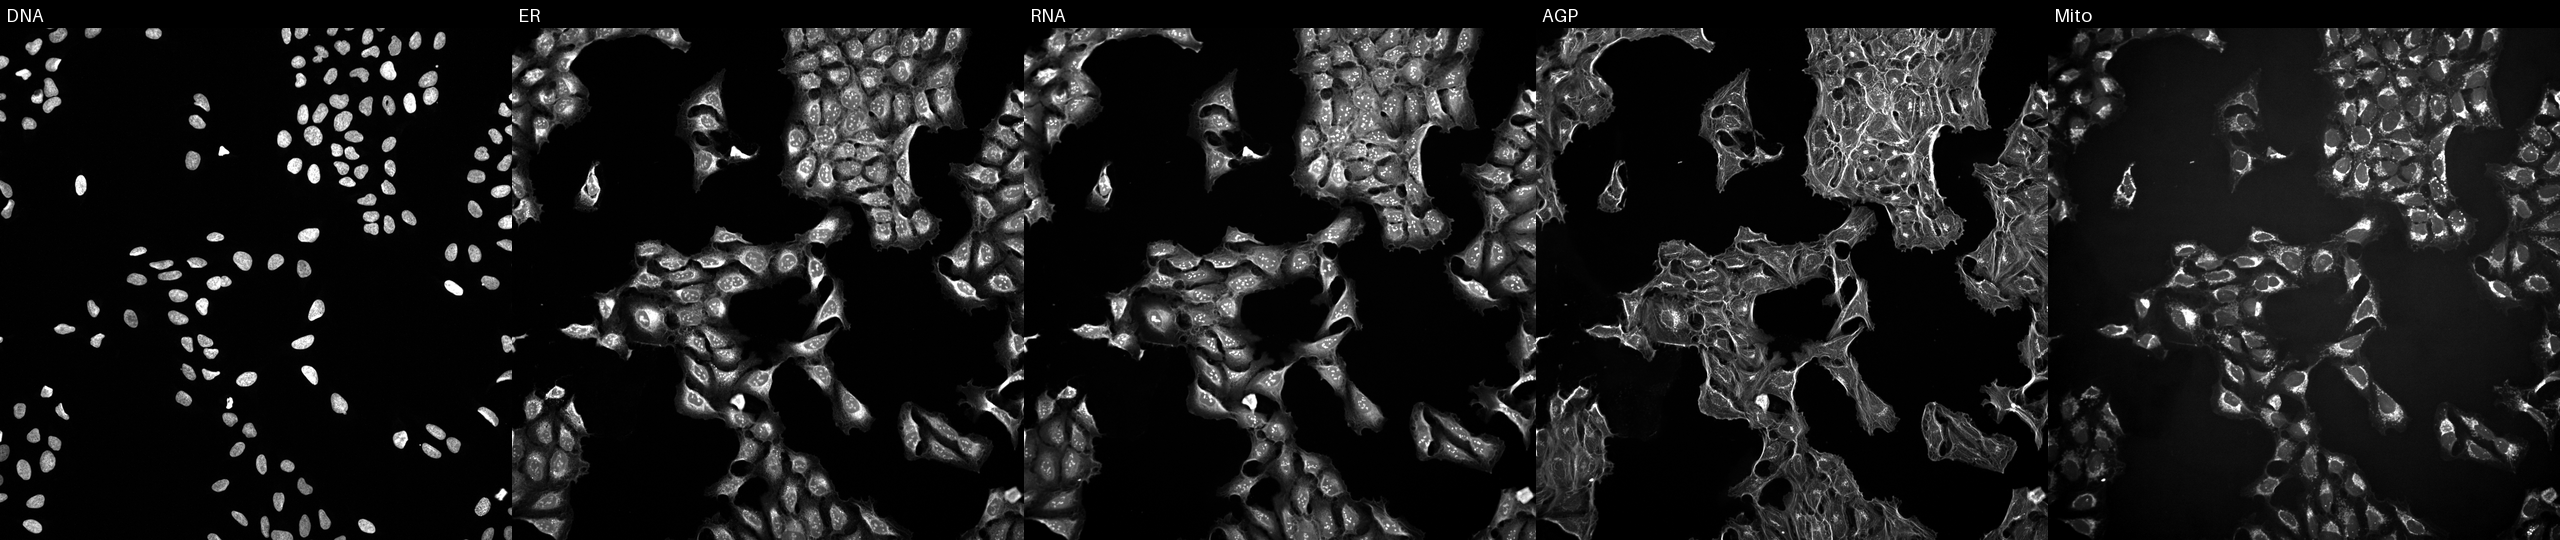
Five-channel Cell Painting image of U2OS cells perturbed with a small-molecule compound [SMILES: NS(=O)(=O)c1ccc(C(=O)O)cc1] (JUMP id JCP2022_088224). From left to right: DNA (nuclei); ER (endoplasmic reticulum); RNA (nucleoli and cytoplasmic RNA); AGP (actin cytoskeleton, Golgi, and plasma membrane); Mito (mitochondria).